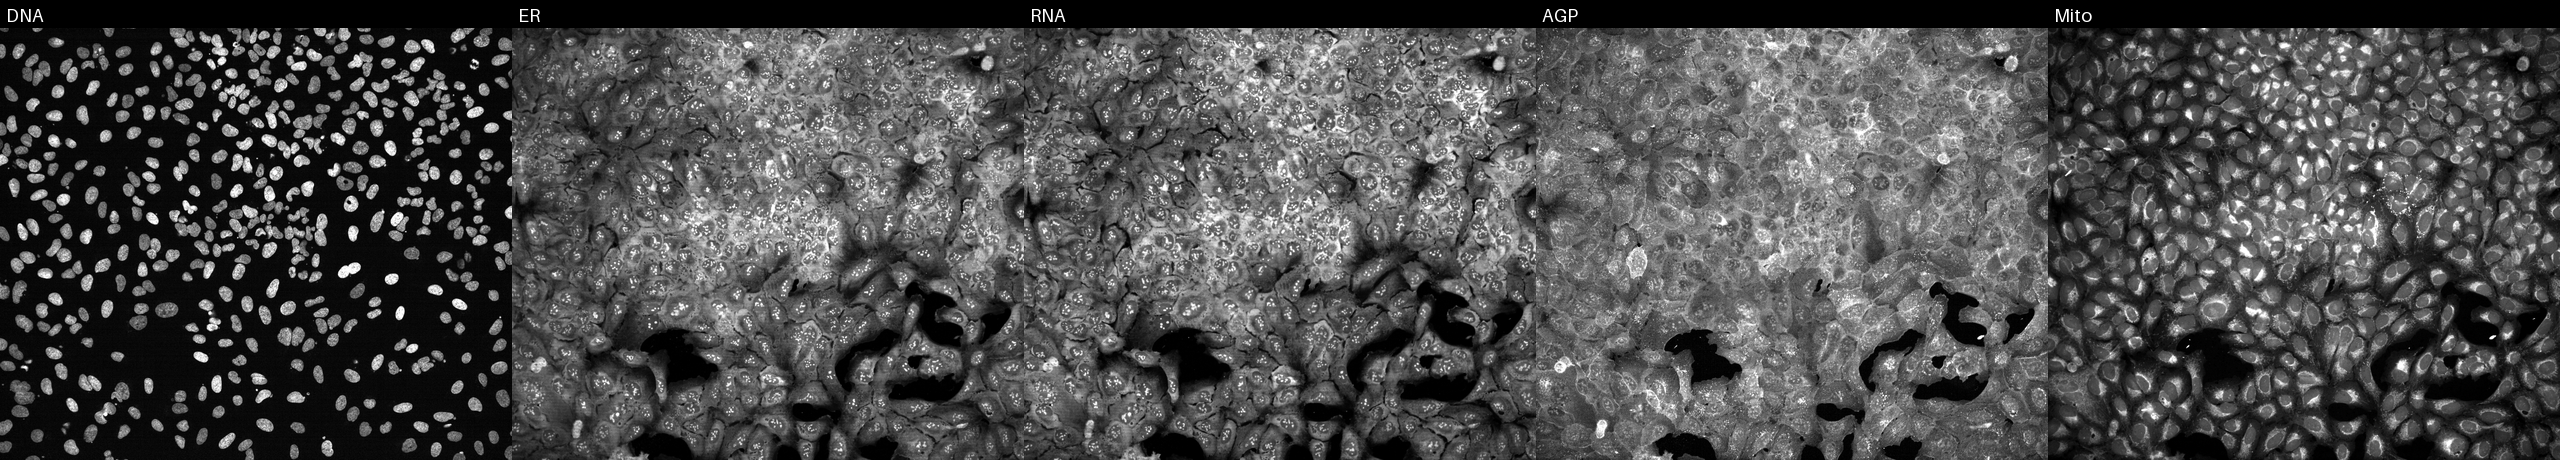
Five-channel Cell Painting image of U2OS cells following CRISPR knockout of MCM6 (JUMP id JCP2022_804079). From left to right: Hoechst 33342, concanavalin A, SYTO 14, phalloidin and WGA, MitoTracker.